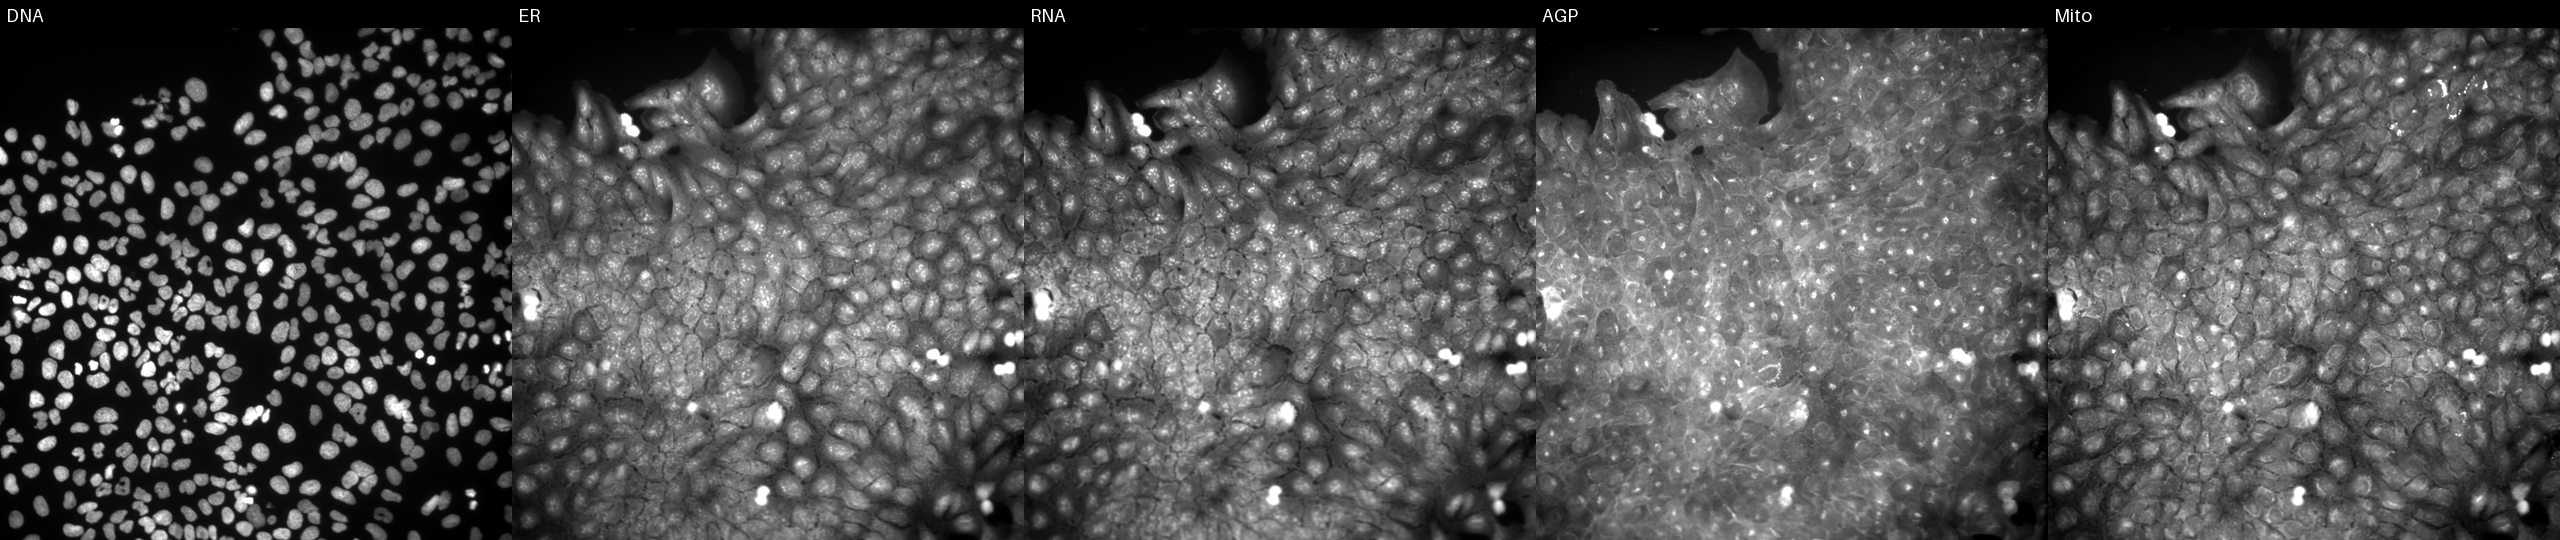
This image strip shows the five Cell Painting channels for a single field of U2OS cells perturbed with a small-molecule compound (InChIKey ZCBDXLWWYCHFHN-UHFFFAOYSA-N) [SMILES: O=S1(=O)N=C(NCCOCCOC(O)c2cc(O)n(-c3ccccc3)c2)c2ccccc21] (JUMP id JCP2022_112389). Panels show, left to right, DNA (nuclei); ER (endoplasmic reticulum); RNA (nucleoli and cytoplasmic RNA); AGP (actin cytoskeleton, Golgi, and plasma membrane); Mito (mitochondria).